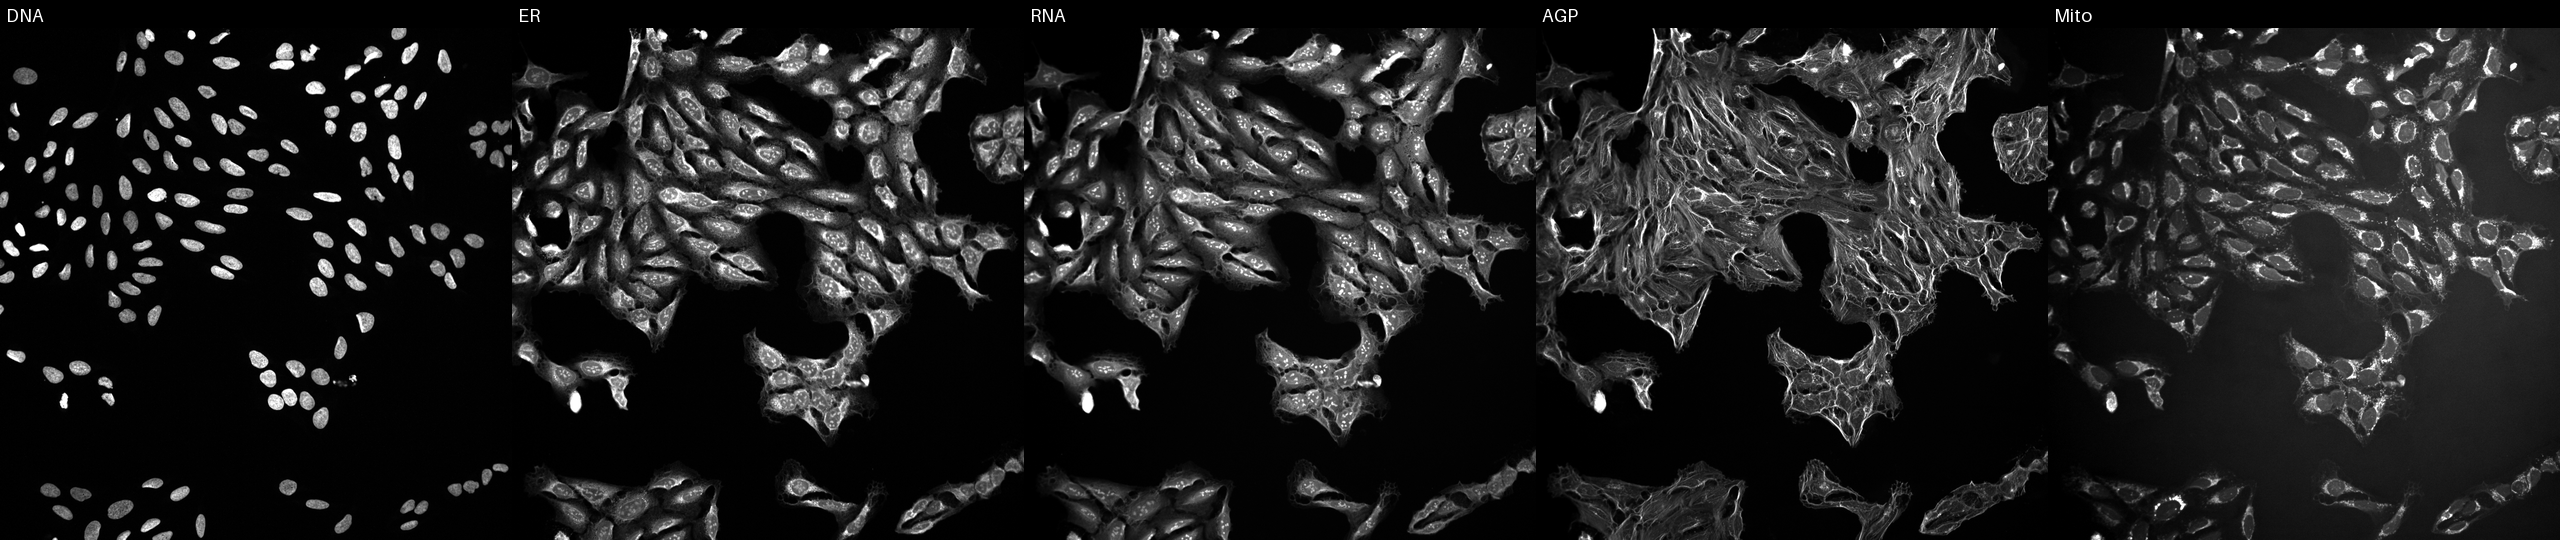
Panels show, left to right, Hoechst 33342, concanavalin A, SYTO 14, phalloidin and WGA, MitoTracker. U2OS osteosarcoma cells exposed to a small-molecule compound (InChIKey JVGBTTIJPBFLTE-UHFFFAOYSA-N). Cell Painting assay, JUMP-CP dataset. Source 10, plate Dest210727-153003, well L17.